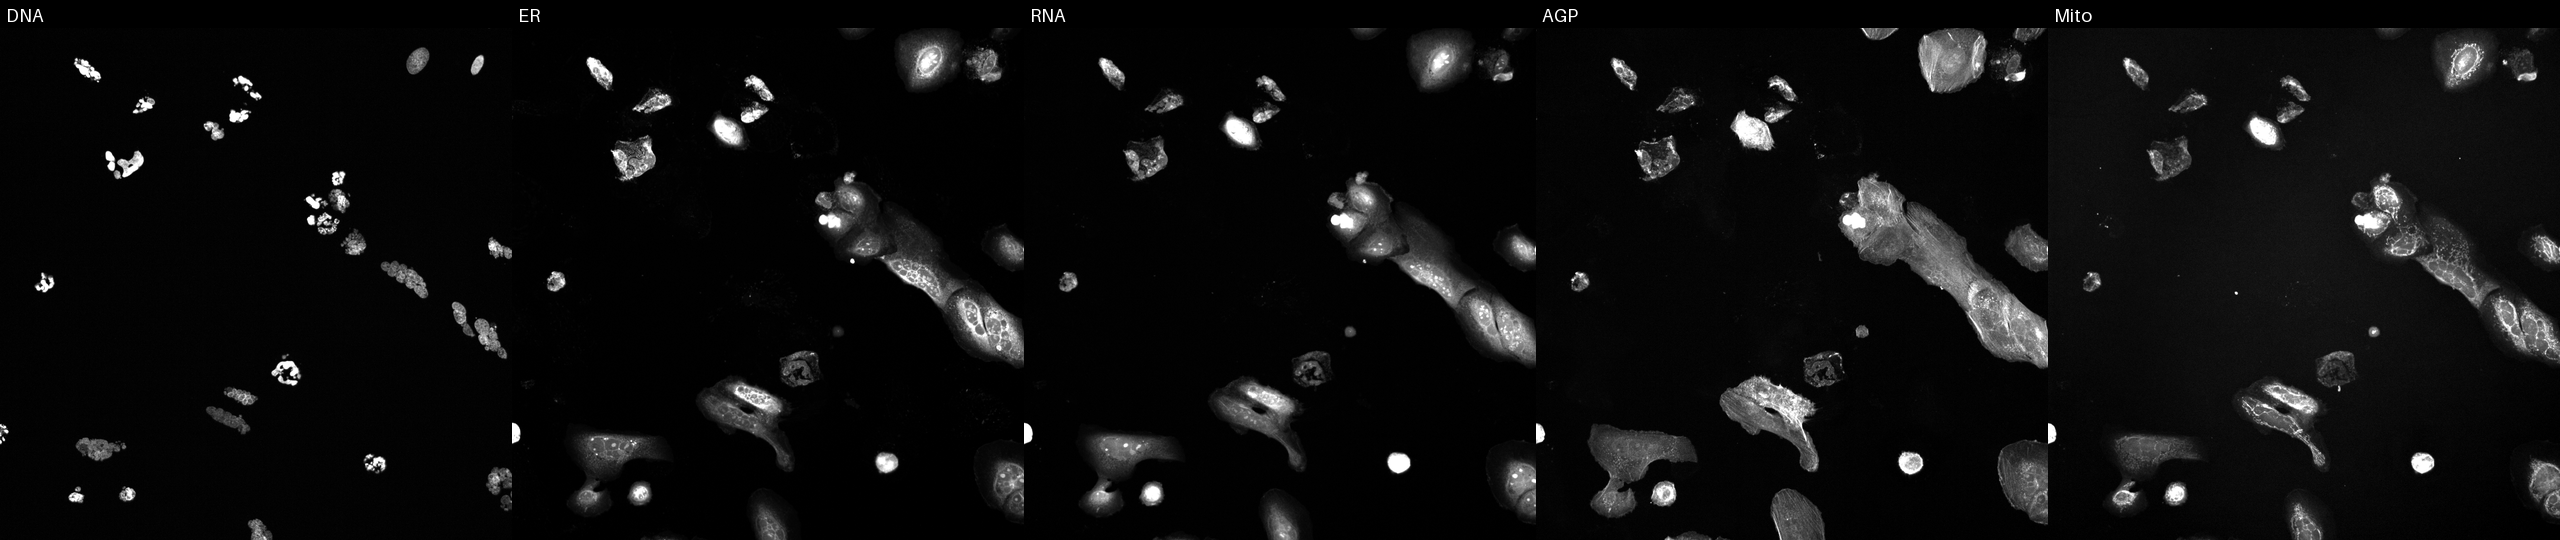
JUMP Cell Painting — TARGET2 plate. U2OS cells exposed to a small-molecule compound (JUMP id JCP2022_019314). The five panels, left to right, show Hoechst 33342, concanavalin A, SYTO 14, phalloidin and WGA, MitoTracker.